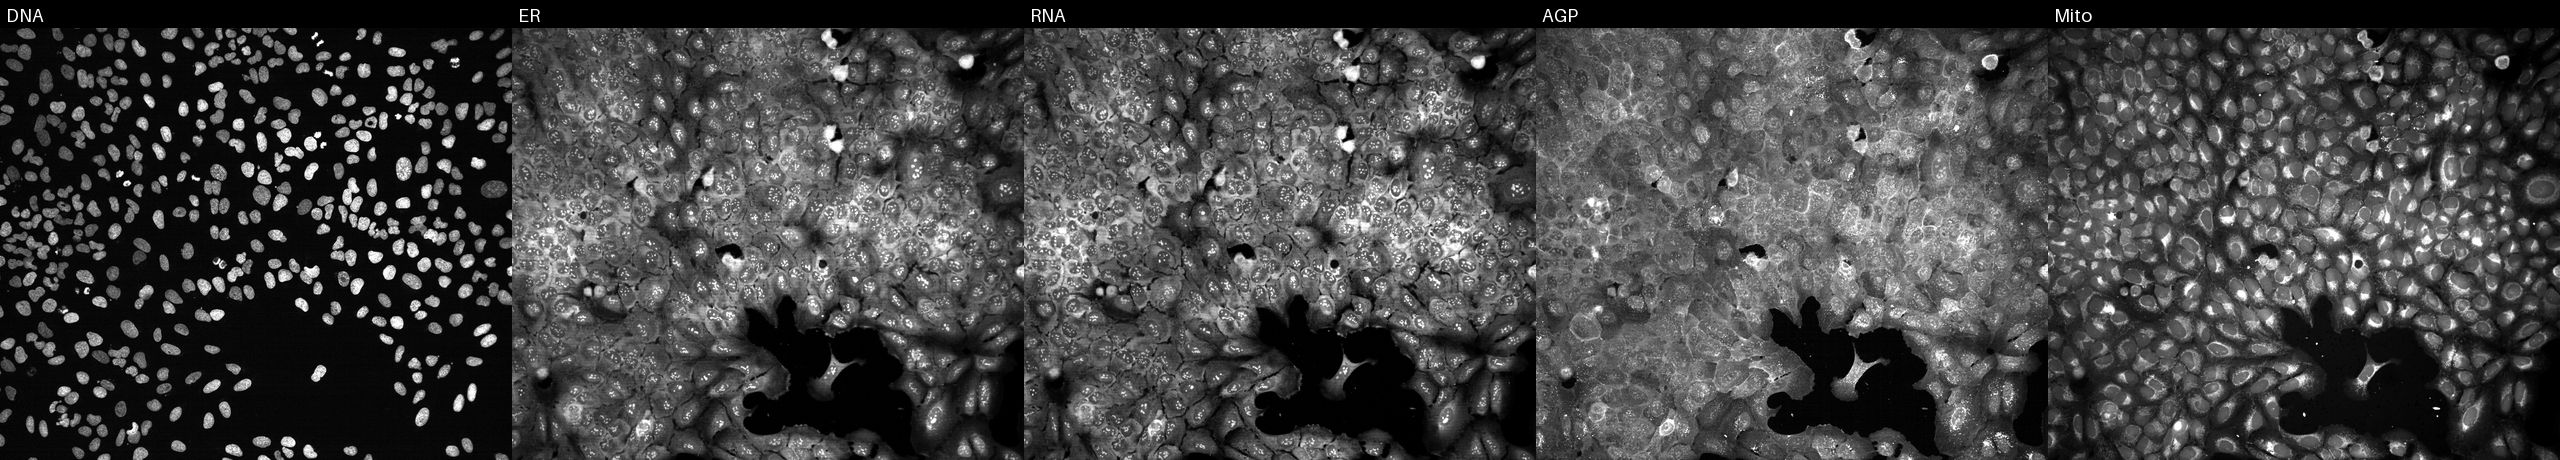
Panels show, left to right, Hoechst 33342, concanavalin A, SYTO 14, phalloidin and WGA, MitoTracker. U2OS osteosarcoma cells with CHSY1 knocked out by CRISPR. Cell Painting assay, JUMP-CP dataset.